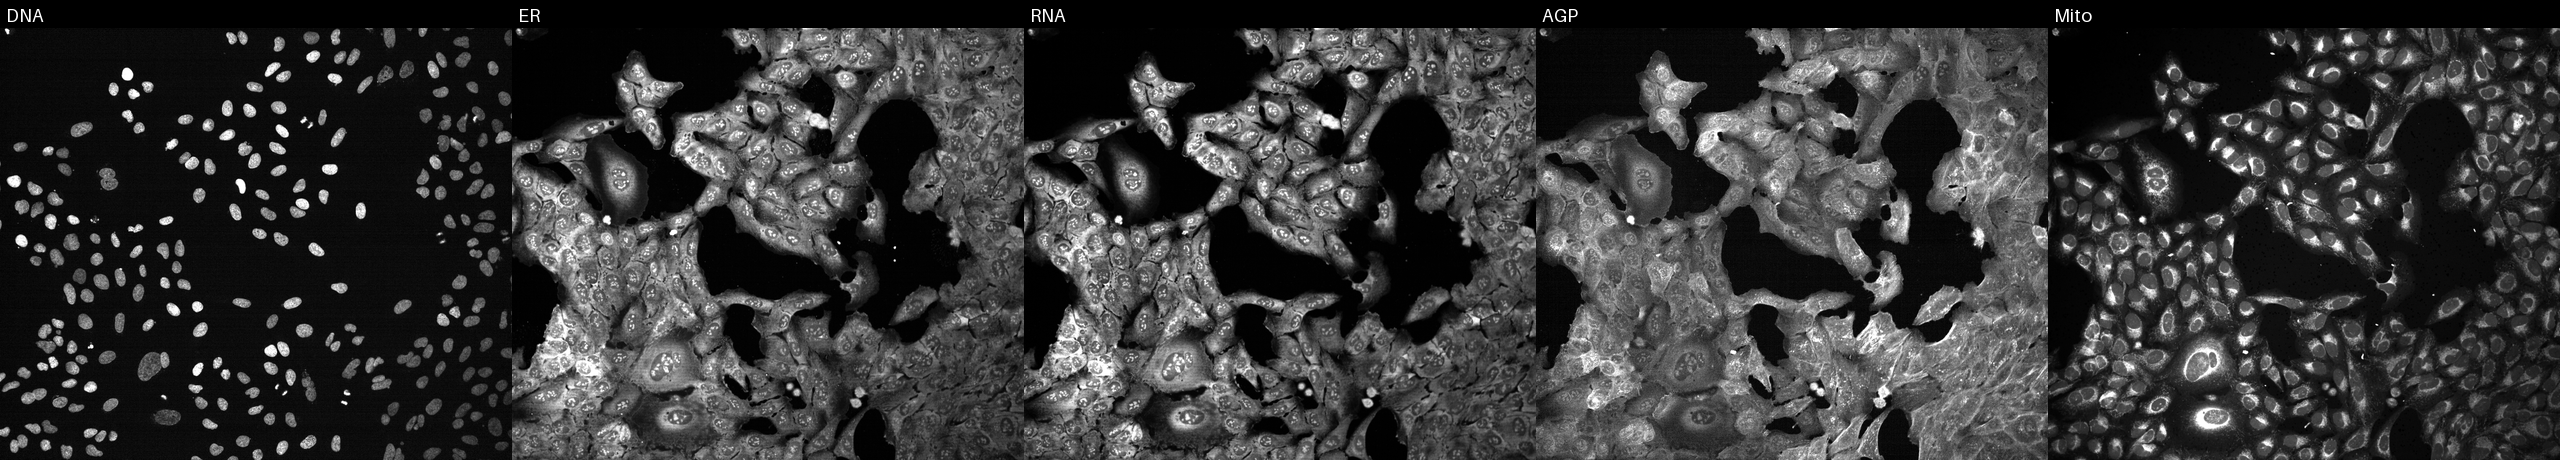
This image strip shows the five Cell Painting channels for a single field of U2OS cells with RNASE2 knocked out by CRISPR (JUMP id JCP2022_805984). The five panels, left to right, show DNA, ER, RNA, AGP, and Mito.